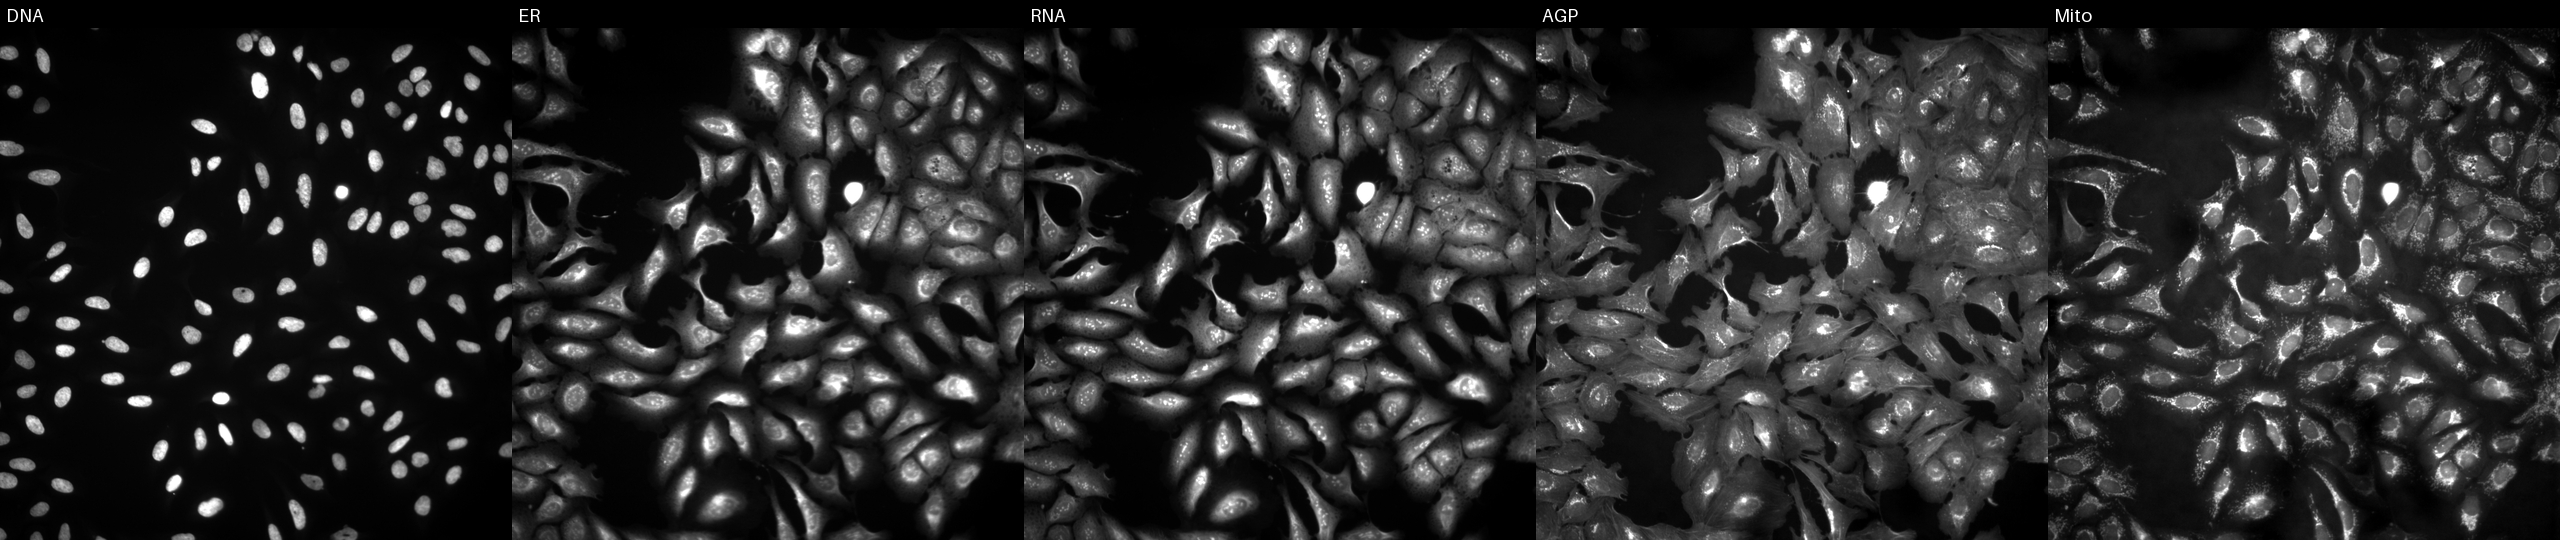
High-content fluorescence microscopy (Cell Painting). Cell line: U2OS. Perturbation: with SEC24D overexpressed (ORF). Panels show, left to right, DNA (nuclei); ER (endoplasmic reticulum); RNA (nucleoli and cytoplasmic RNA); AGP (actin cytoskeleton, Golgi, and plasma membrane); Mito (mitochondria).